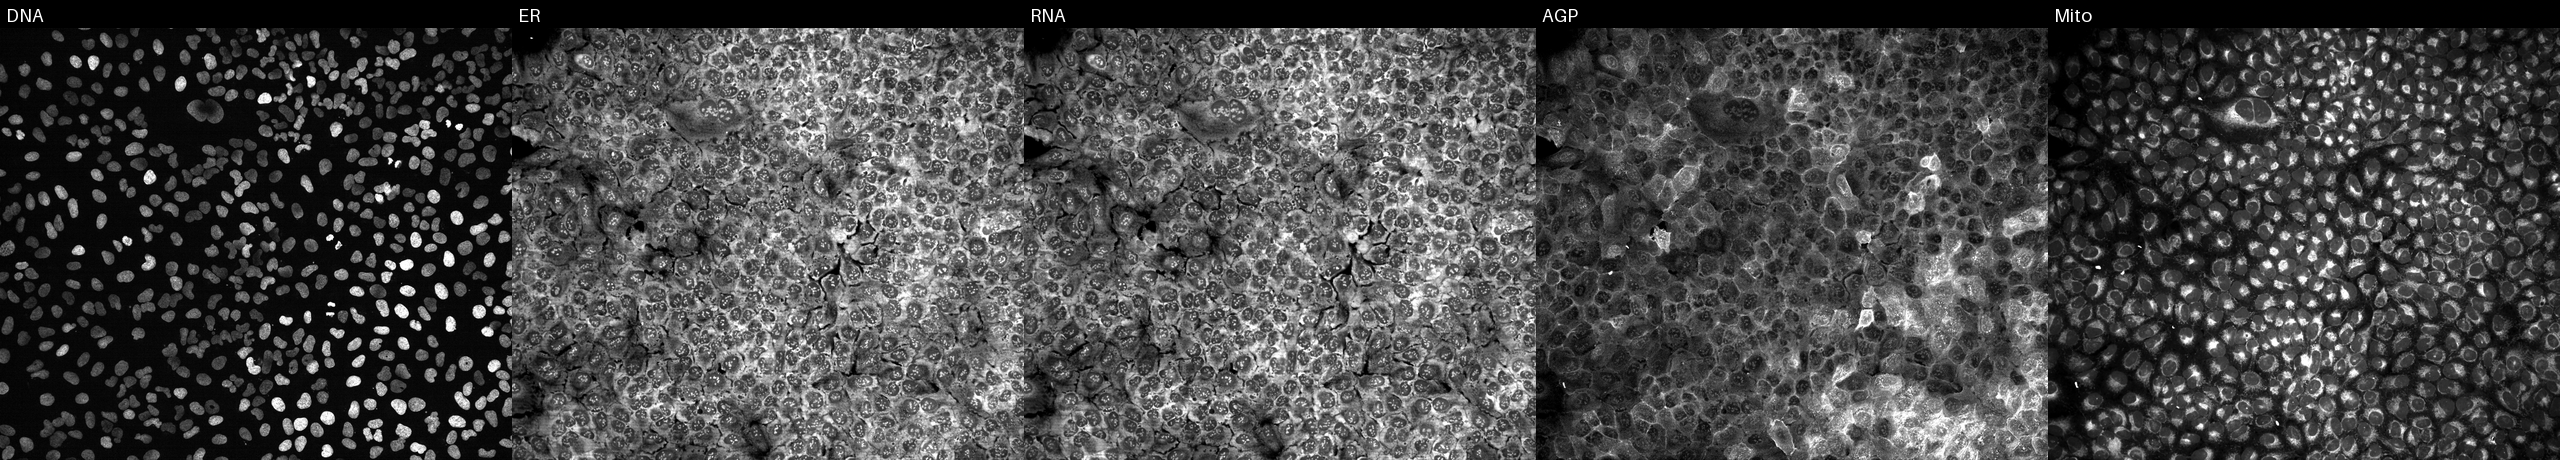
The five panels, left to right, show DNA, ER, RNA, AGP, and Mito. U2OS osteosarcoma cells following CRISPR knockout of SLC23A1 (JUMP id JCP2022_806431). Cell Painting assay, JUMP-CP dataset.